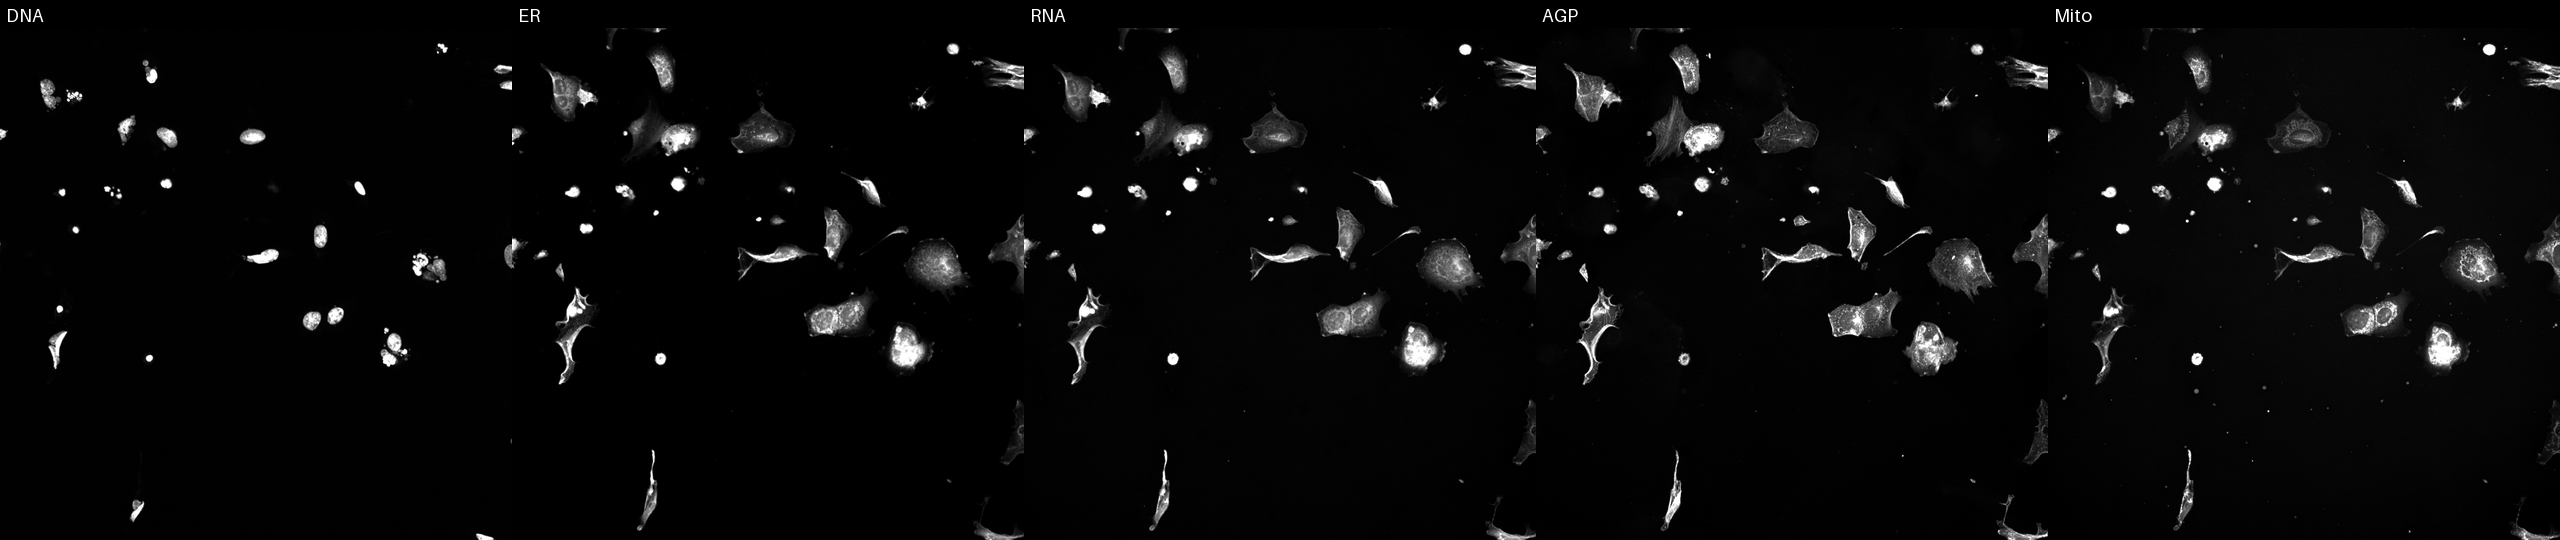
U2OS cells, Cell Painting assay, perturbed with a small-molecule compound. Panels show, left to right, DNA (nuclei); ER (endoplasmic reticulum); RNA (nucleoli and cytoplasmic RNA); AGP (actin cytoskeleton, Golgi, and plasma membrane); Mito (mitochondria). Each panel is percentile-stretched 16-bit fluorescence.